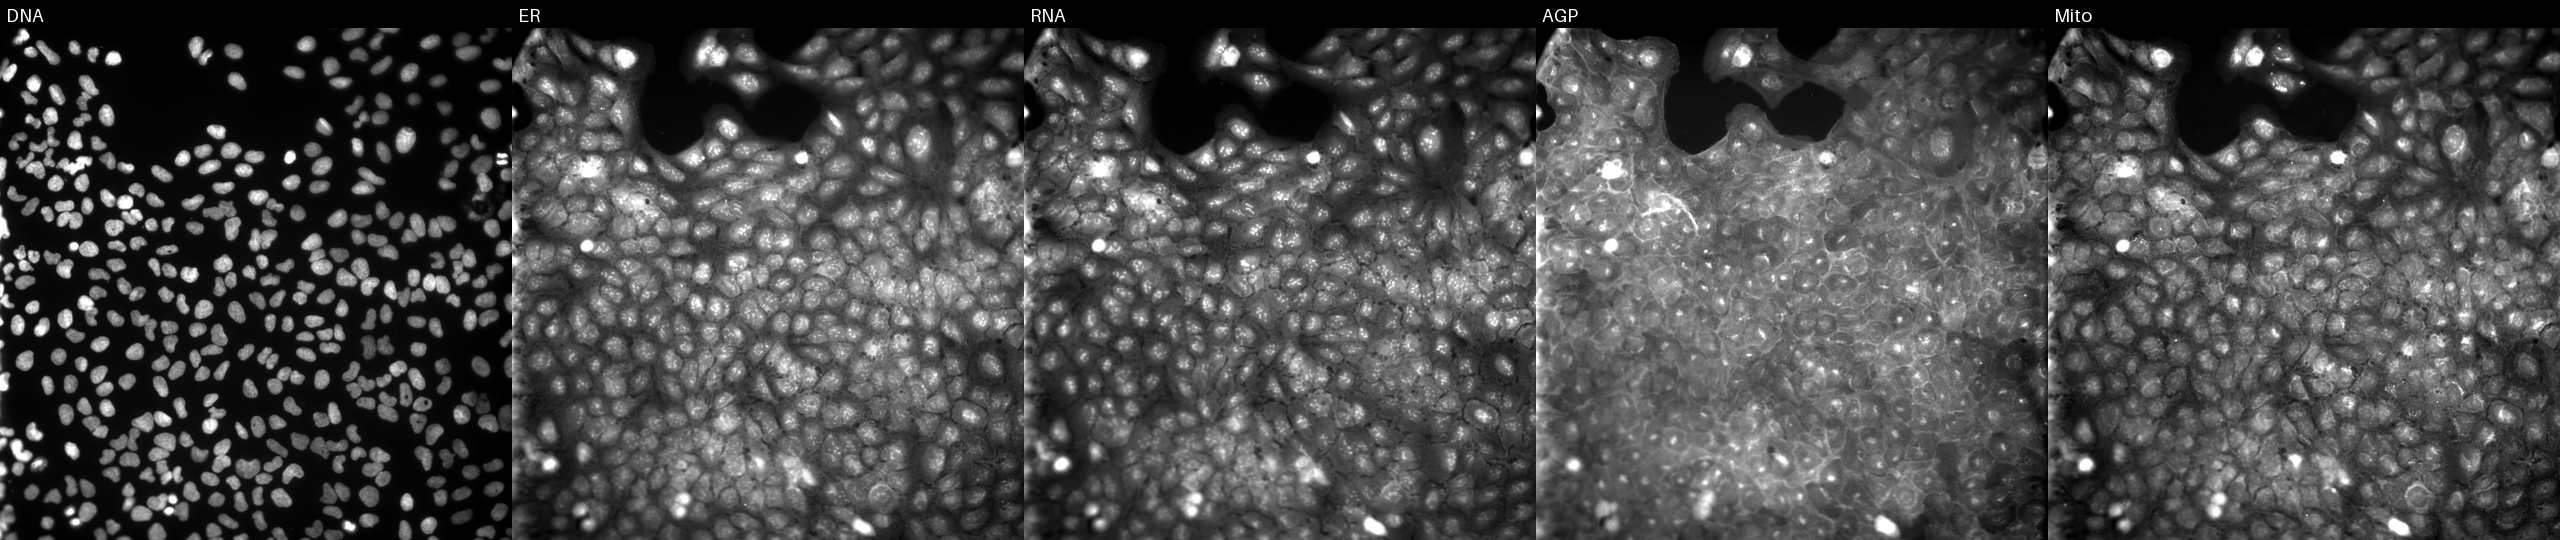
JUMP Cell Painting — COMPOUND plate. U2OS cells exposed to a small-molecule compound (InChIKey OVQMLSGVAKAALW-UHFFFAOYSA-N) [SMILES: CC1=NN(C(=O)c2cccc(Cl)c2)C(O)(c2ccc(Cl)cc2)C1]. The five panels, left to right, show DNA (nuclei); ER (endoplasmic reticulum); RNA (nucleoli and cytoplasmic RNA); AGP (actin cytoskeleton, Golgi, and plasma membrane); Mito (mitochondria).